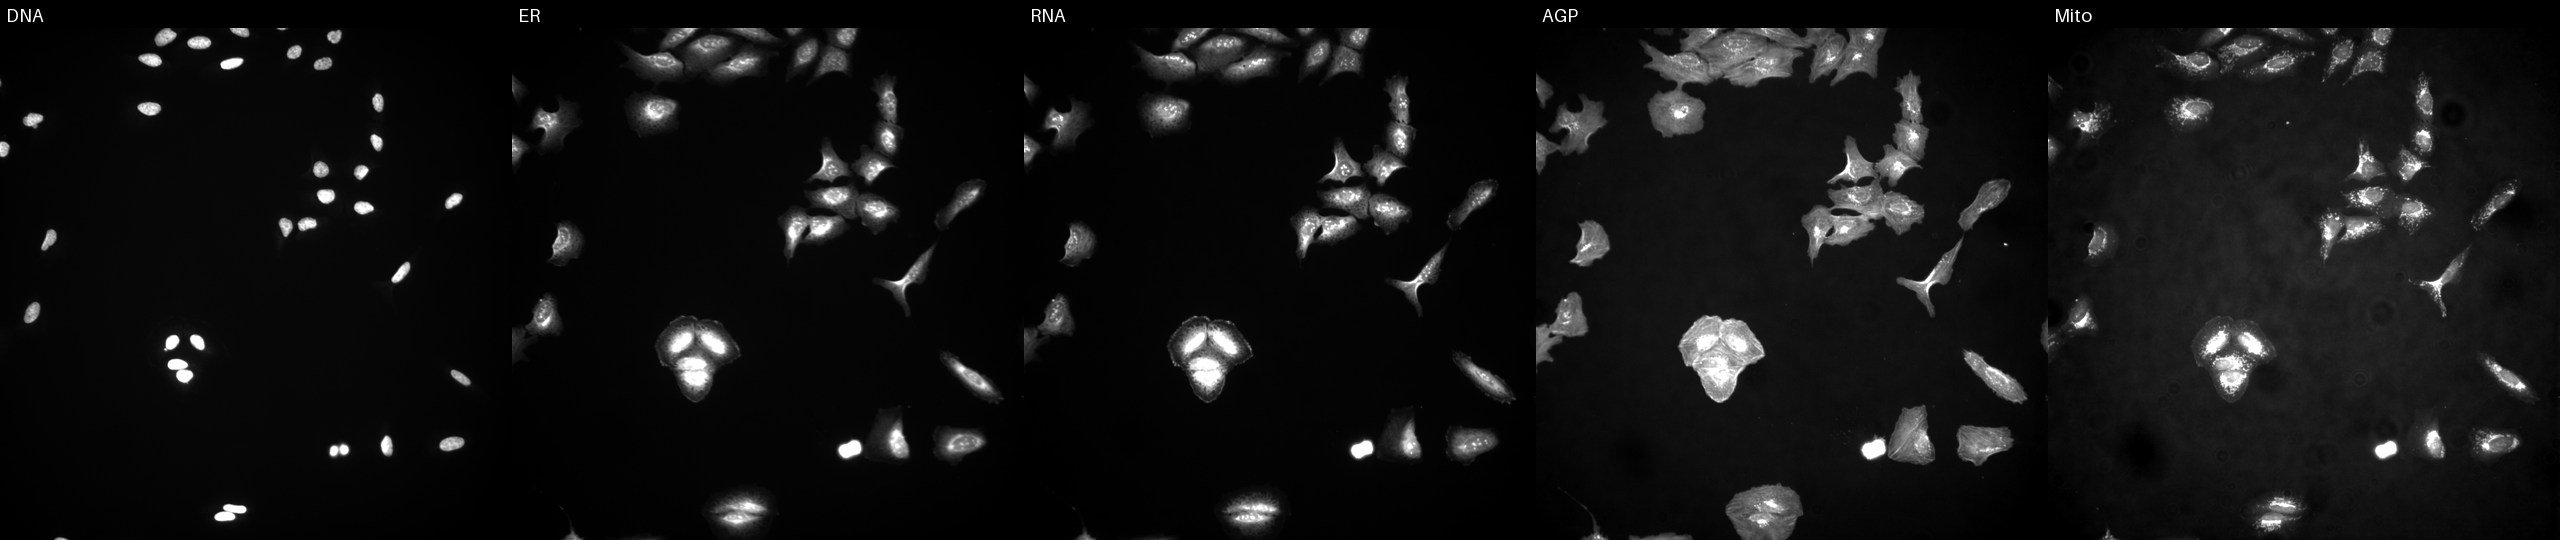
High-content fluorescence microscopy (Cell Painting). Cell line: U2OS. Perturbation: overexpressing CLRN3 via ORF transduction (JUMP id JCP2022_908827). Panels show, left to right, DNA (nuclei); ER (endoplasmic reticulum); RNA (nucleoli and cytoplasmic RNA); AGP (actin cytoskeleton, Golgi, and plasma membrane); Mito (mitochondria).